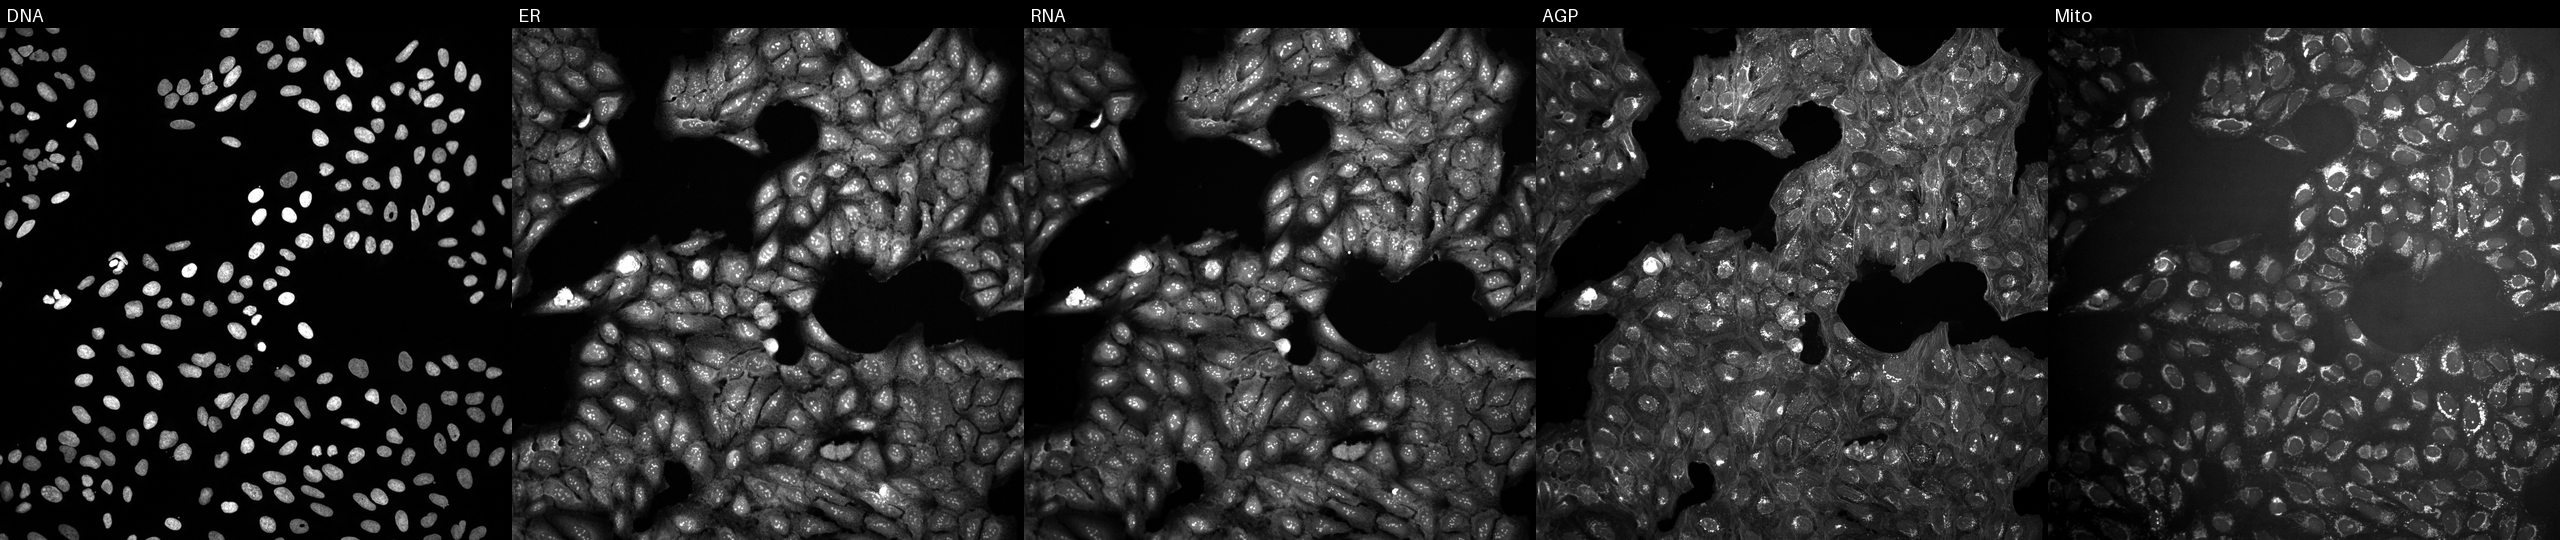
This image strip shows the five Cell Painting channels for a single field of U2OS cells exposed to the positive-control compound aloxistatin (JUMP id JCP2022_085227). Channels (left→right): DNA, ER, RNA, AGP, and Mito.